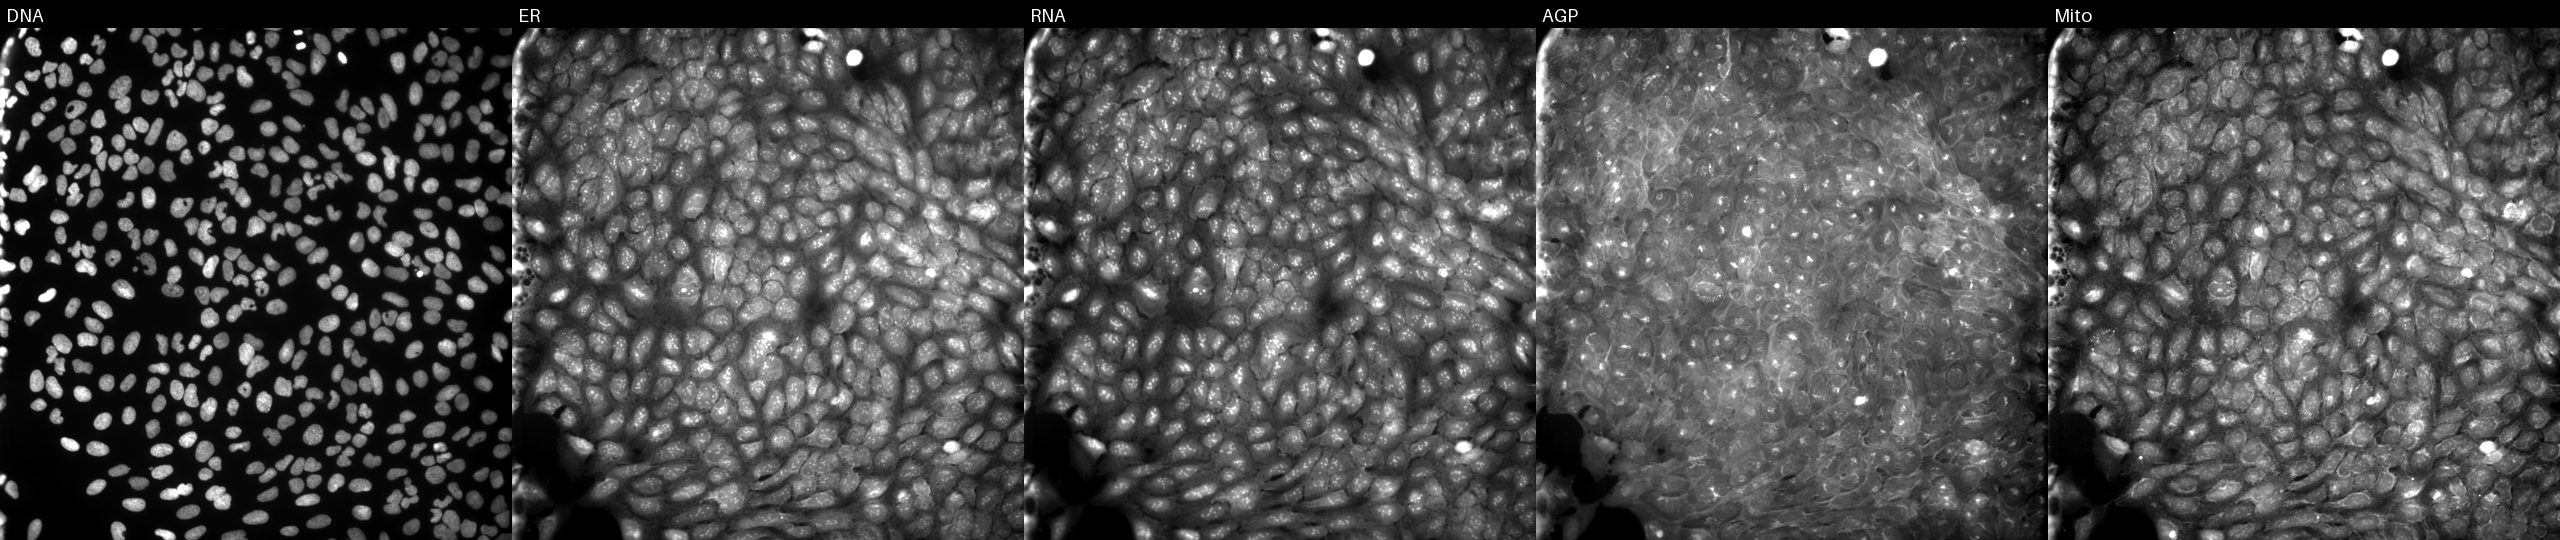
U2OS cells, Cell Painting assay, treated with a small-molecule compound (InChIKey PKGLZIIWSVORAH-UHFFFAOYSA-N) [SMILES: COc1cc(C(=O)N2CCC(Cc3ccccc3)CC2)c([N+](=O)[O-])cc1OC]. The five panels, left to right, show Hoechst 33342, concanavalin A, SYTO 14, phalloidin and WGA, MitoTracker. Each panel is percentile-stretched 16-bit fluorescence.